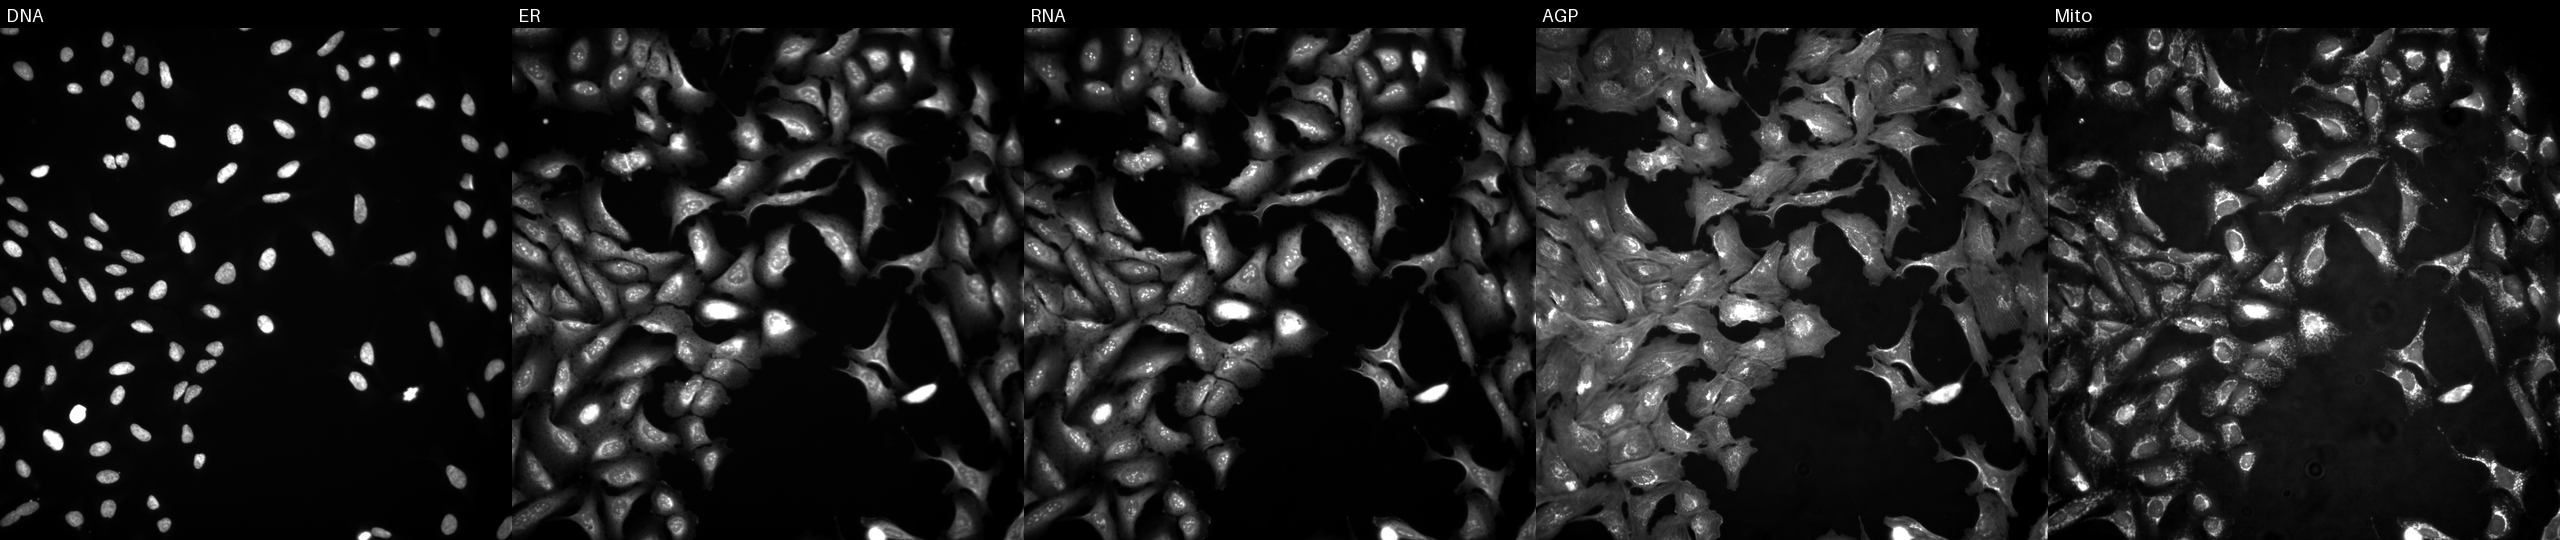
U2OS cells, Cell Painting assay, overexpressing PSKH2 via ORF transduction (JUMP id JCP2022_908657). The five panels, left to right, show Hoechst 33342, concanavalin A, SYTO 14, phalloidin and WGA, MitoTracker. Each panel is percentile-stretched 16-bit fluorescence. Source 4, plate BR00123945, well F22.